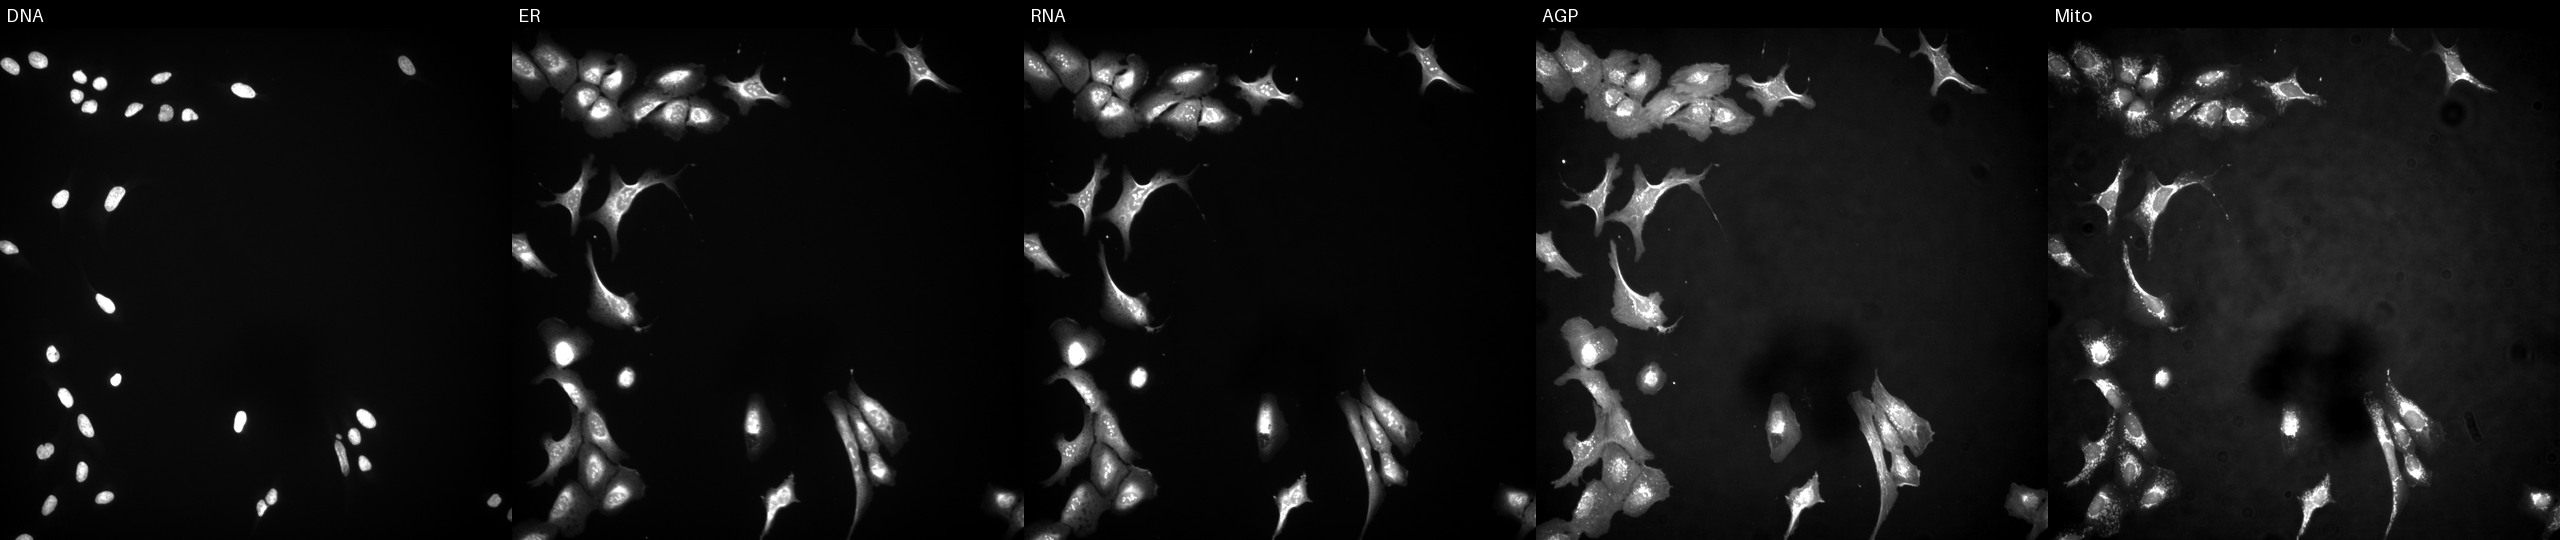
U2OS cells, Cell Painting assay, transduced with an ORF construct for MARCHF2 (JUMP id JCP2022_903058). Channels (left→right): DNA (nuclei); ER (endoplasmic reticulum); RNA (nucleoli and cytoplasmic RNA); AGP (actin cytoskeleton, Golgi, and plasma membrane); Mito (mitochondria). Each panel is percentile-stretched 16-bit fluorescence. Source 4, plate BR00124790, well L13.